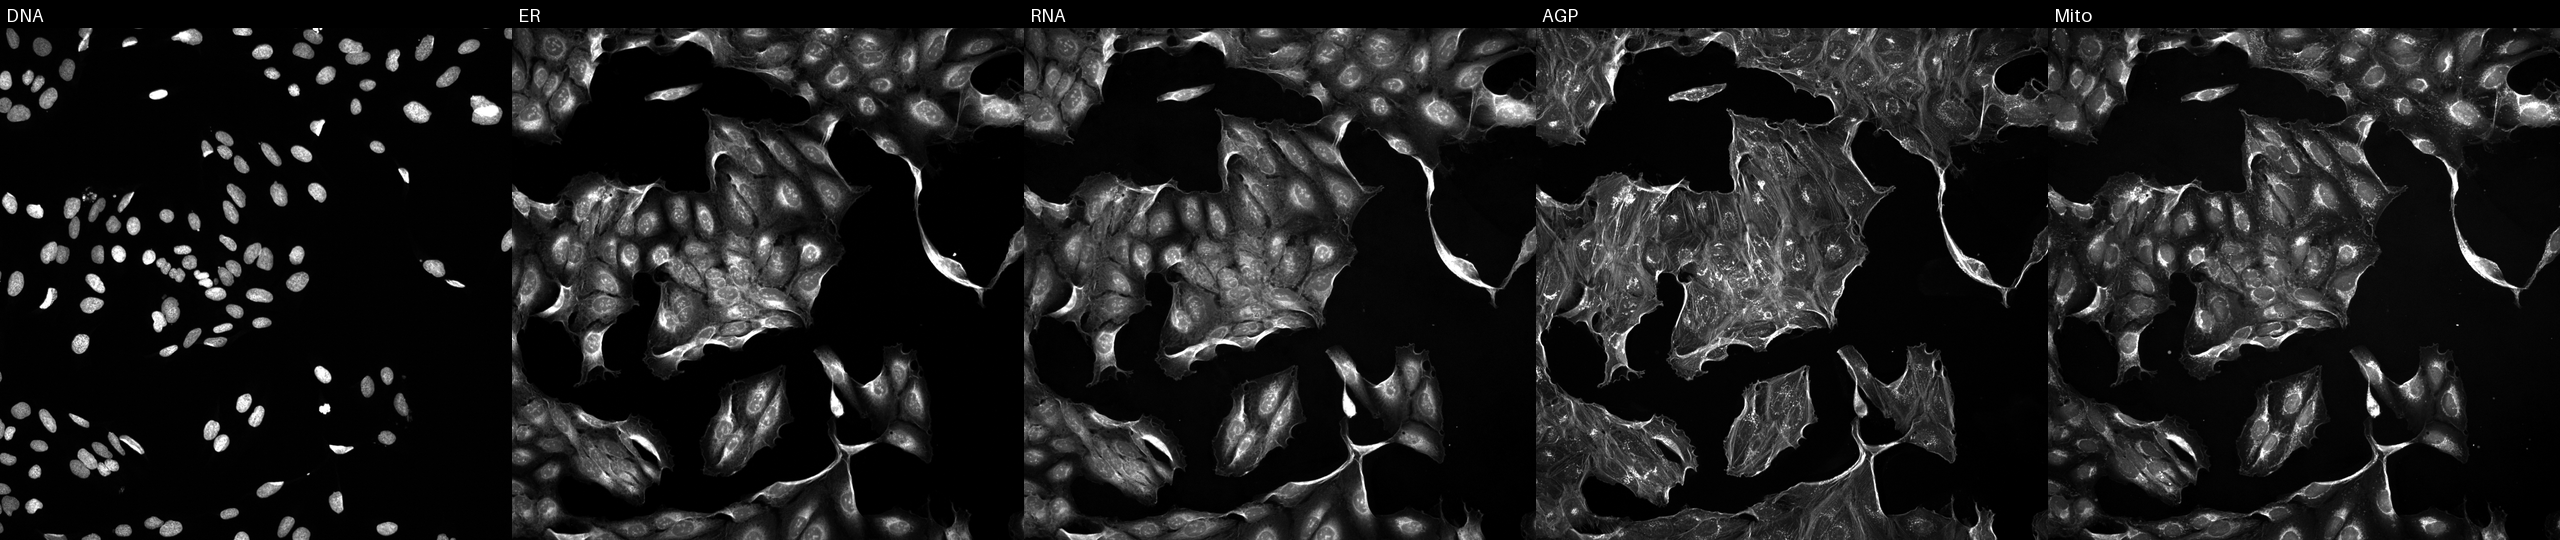
High-content fluorescence microscopy (Cell Painting). Cell line: U2OS. Perturbation: treated with a small-molecule compound. The five panels, left to right, show DNA, ER, RNA, AGP, and Mito. Source 5, plate ACPJUM032, well M04.